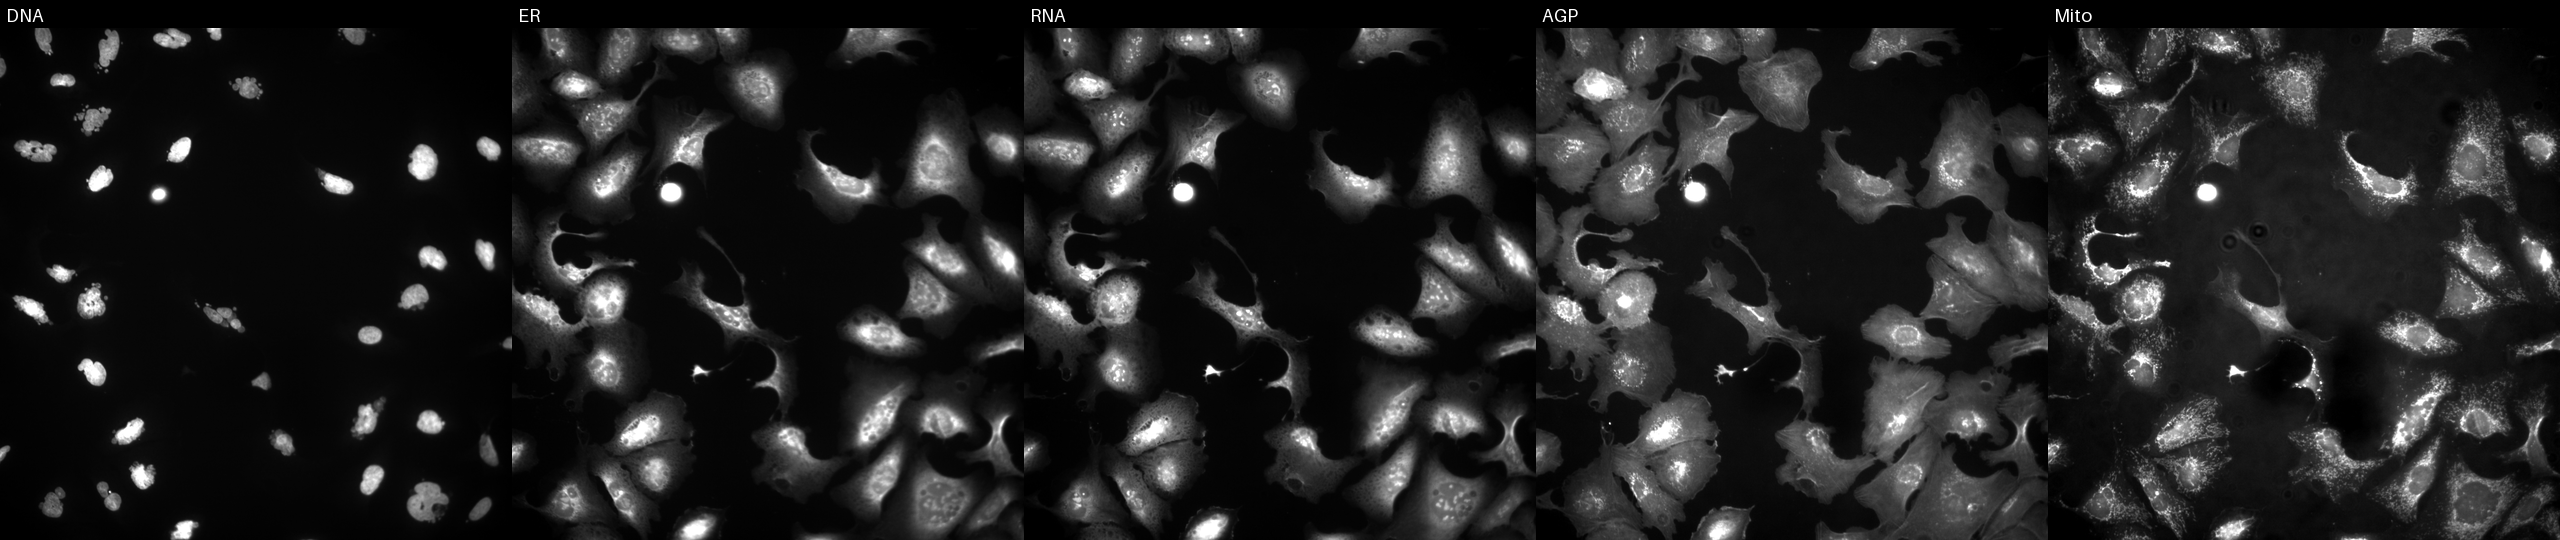
This image strip shows the five Cell Painting channels for a single field of U2OS cells exposed to the positive-control compound AMG900. Panels show, left to right, DNA, ER, RNA, AGP, and Mito. Source 4, plate BR00124790, well O23.